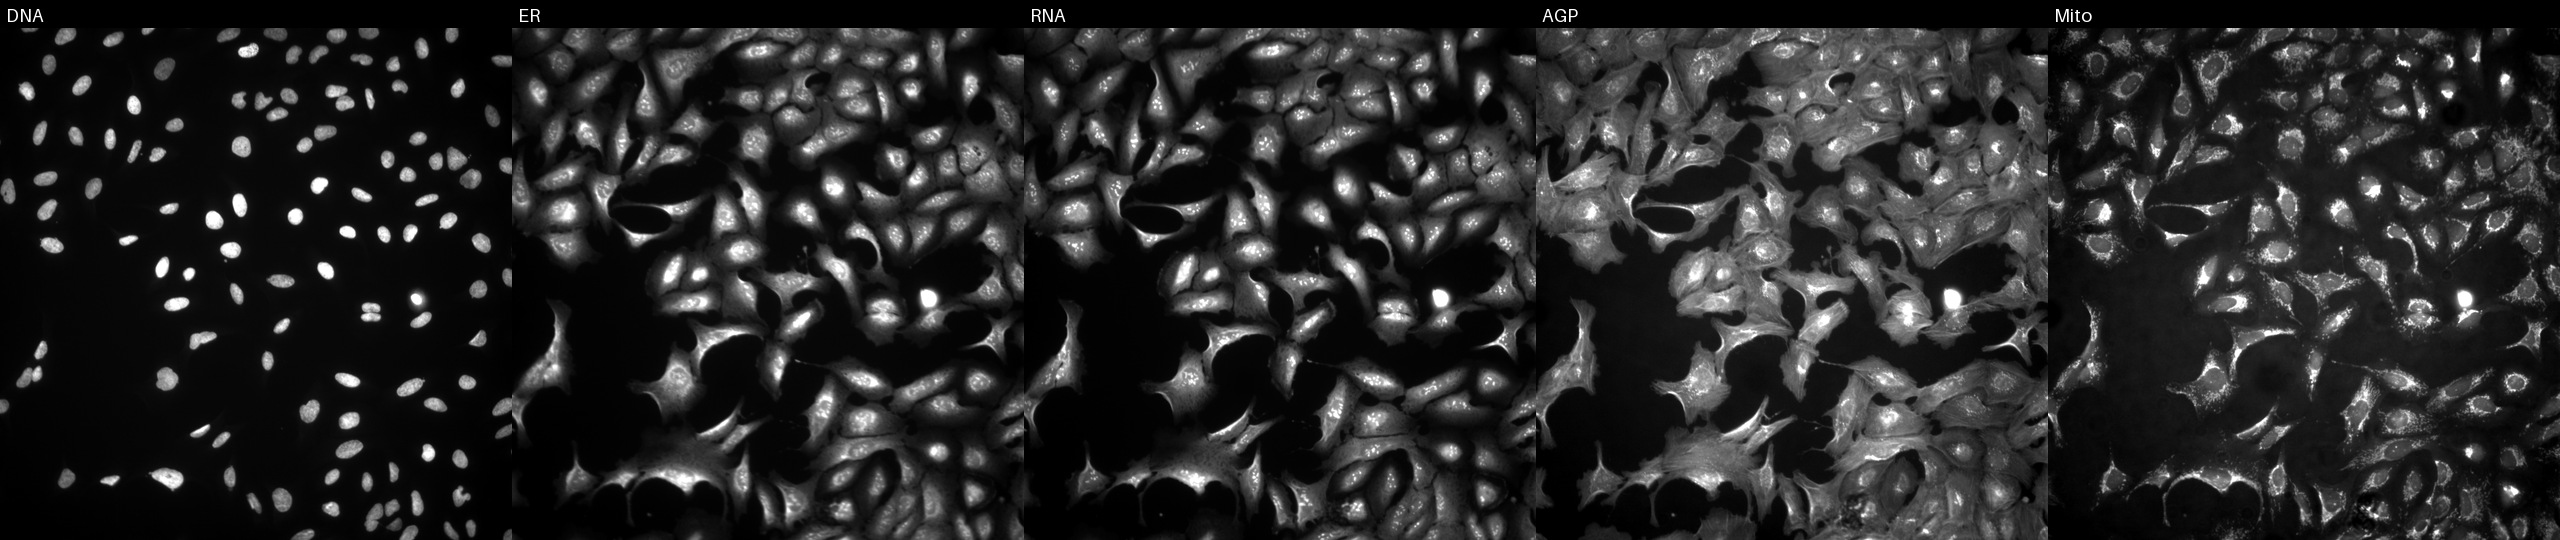
U2OS cells, Cell Painting assay, with FBXL15 overexpressed (ORF). The five panels, left to right, show Hoechst 33342, concanavalin A, SYTO 14, phalloidin and WGA, MitoTracker. Each panel is percentile-stretched 16-bit fluorescence. Source 4, plate BR00123509, well A02.